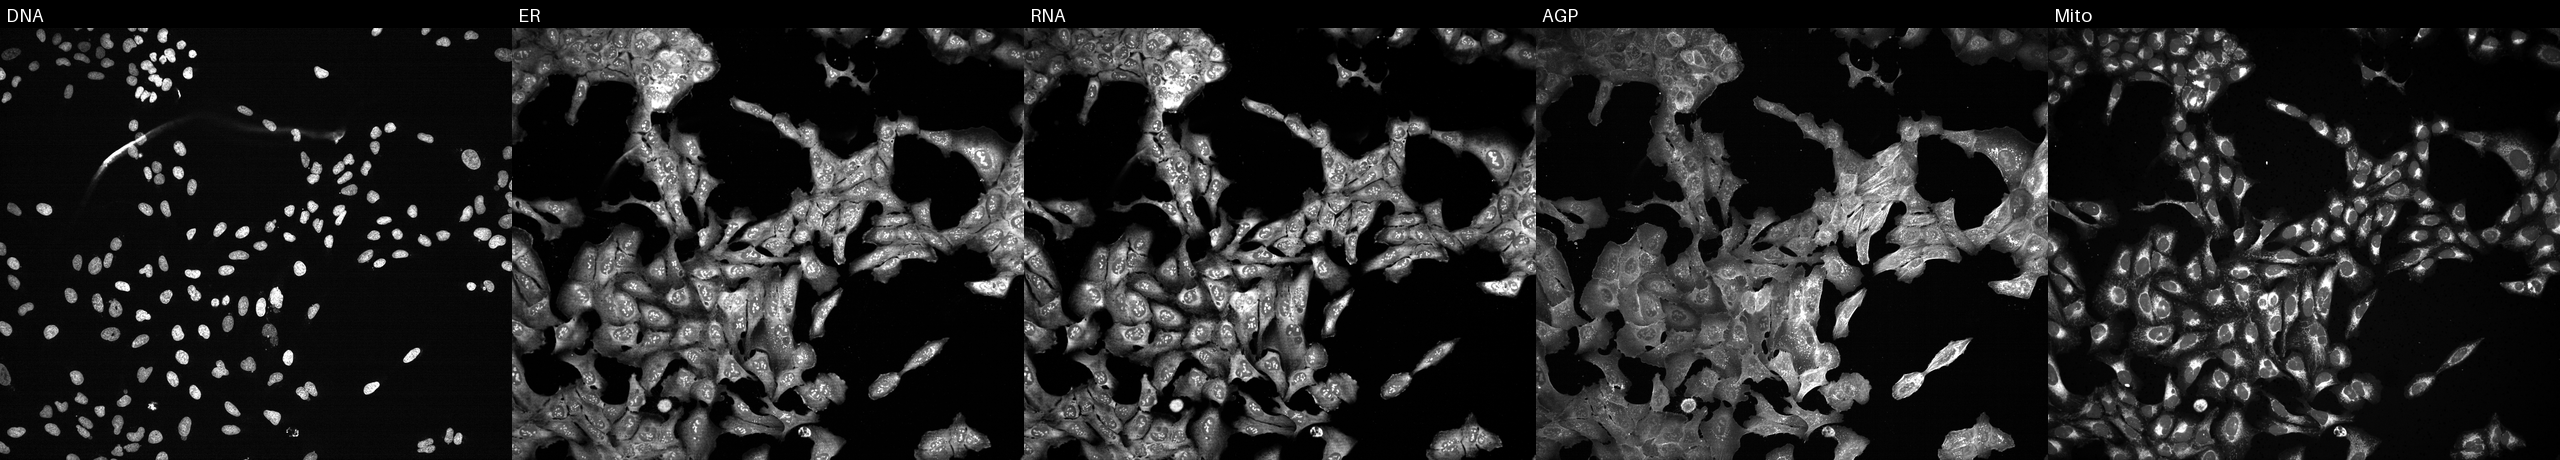
High-content fluorescence microscopy (Cell Painting). Cell line: U2OS. Perturbation: CRISPR-edited to disrupt PGA5 (JUMP id JCP2022_805063). Panels show, left to right, DNA (nuclei); ER (endoplasmic reticulum); RNA (nucleoli and cytoplasmic RNA); AGP (actin cytoskeleton, Golgi, and plasma membrane); Mito (mitochondria).